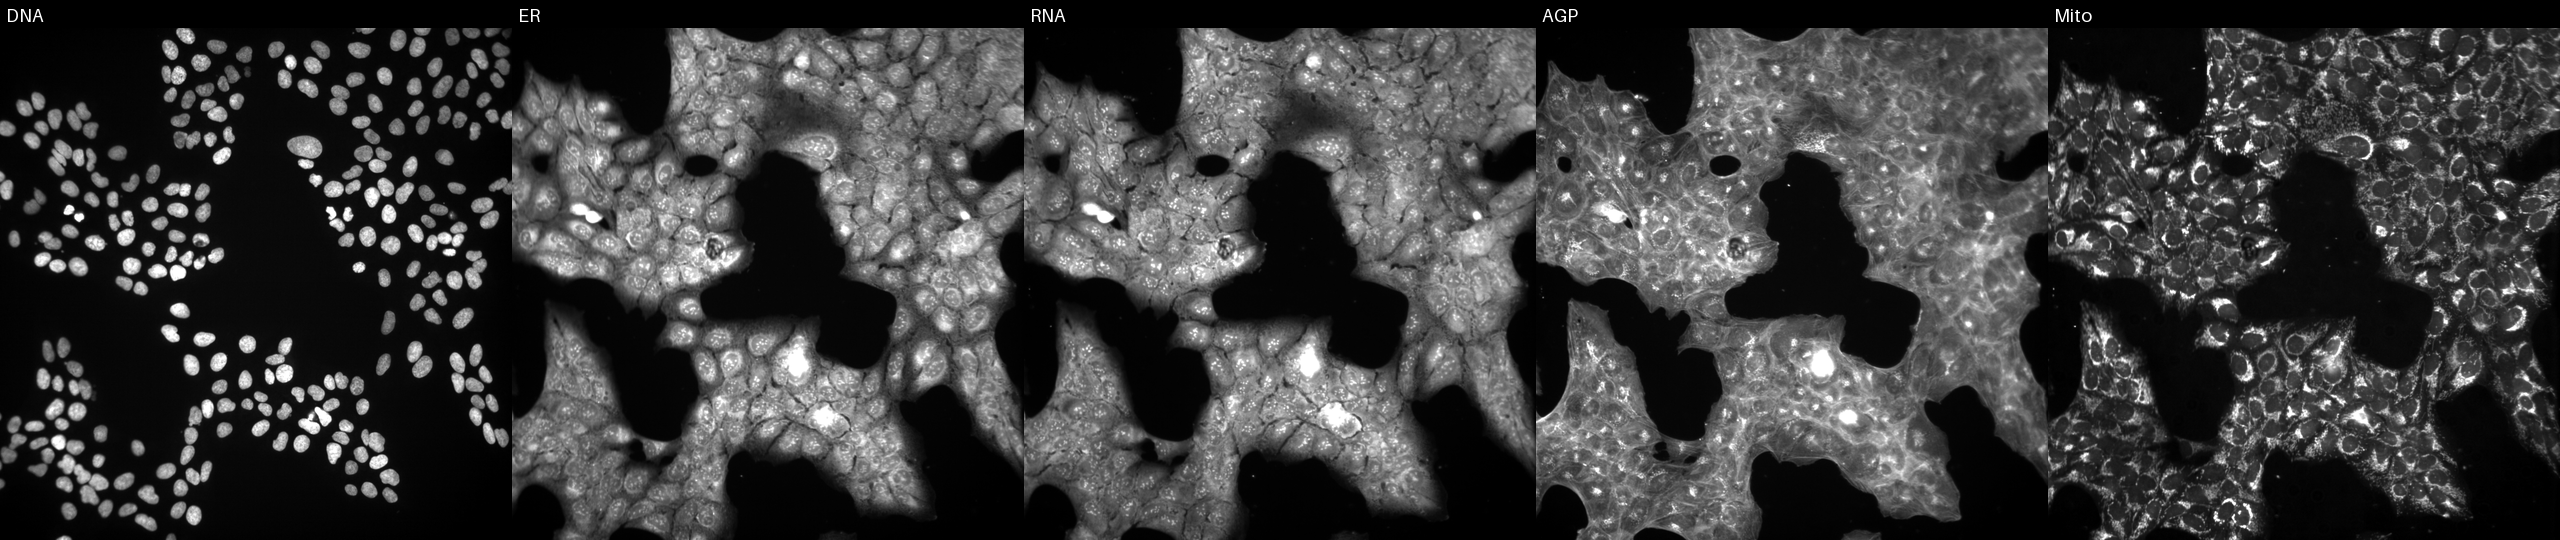
JUMP Cell Painting — COMPOUND plate. U2OS cells treated with LY2109761 (positive-control compound). Panels show, left to right, DNA, ER, RNA, AGP, and Mito.